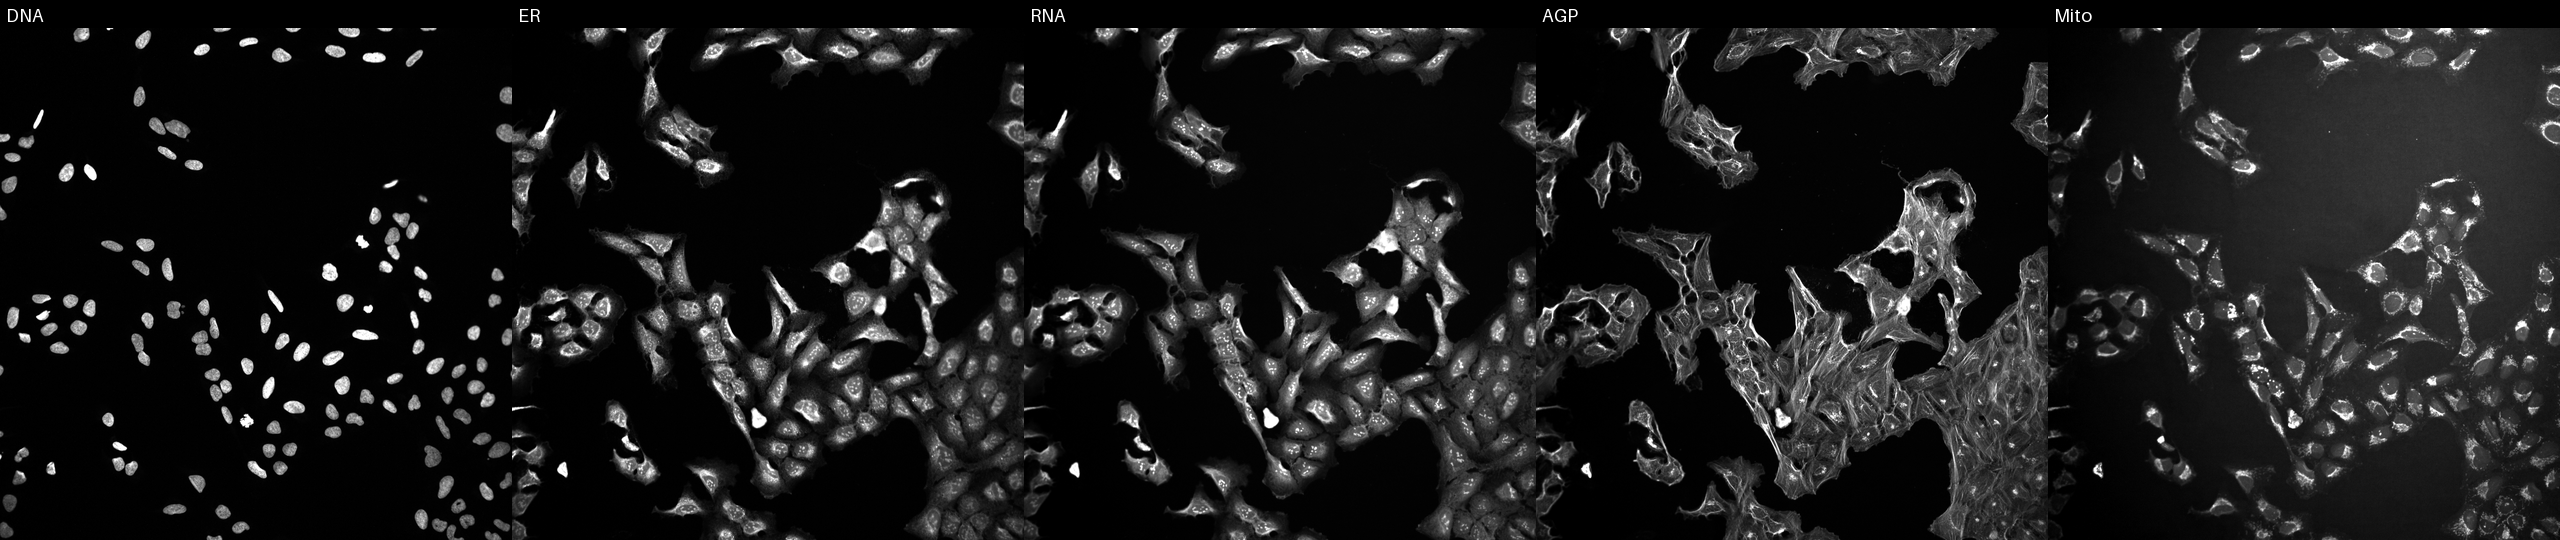
This image strip shows the five Cell Painting channels for a single field of U2OS cells exposed to a small-molecule compound (InChIKey XNOPRXBHLZRZKH-UHFFFAOYSA-N) [SMILES: CCC(C)C1NC(=O)C(Cc2ccc(O)cc2)NC(=O)C(N)CSSCC(C(=O)N2CCCC2C(=O)NC(CC(C)C)C(=O)NCC(N)=O)NC(=O)C(CC(N)=O)NC(=O)C(CCC(N)=O)NC1=O] (JUMP id JCP2022_104794). The five panels, left to right, show DNA, ER, RNA, AGP, and Mito. Source 10, plate Dest210727-153003, well D21.